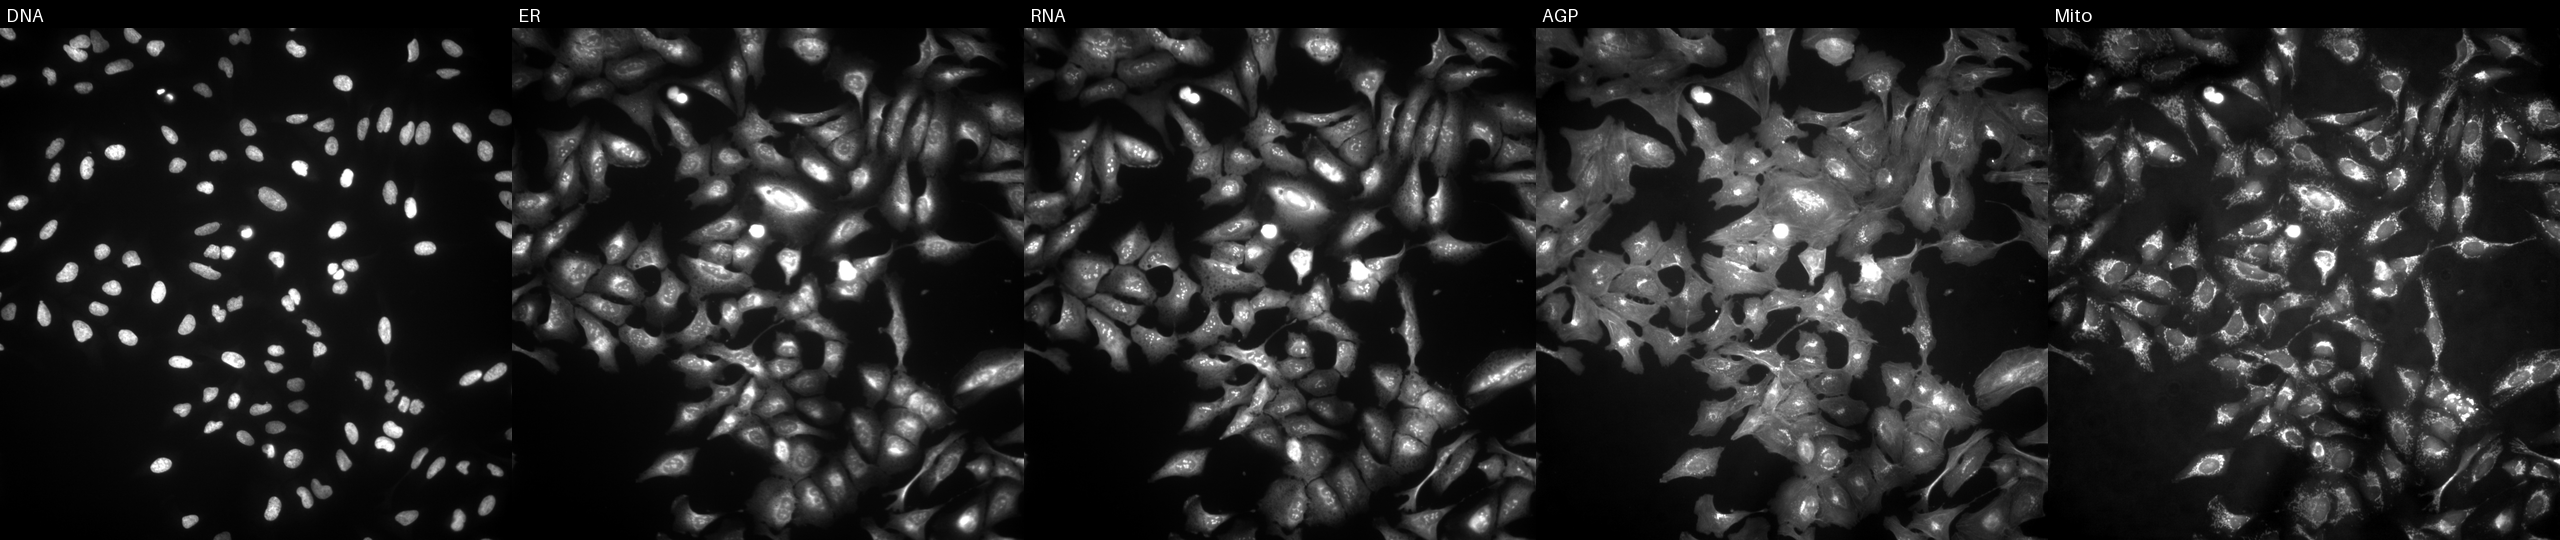
This image strip shows the five Cell Painting channels for a single field of U2OS cells transduced with an ORF construct for ZDHHC17. The five panels, left to right, show Hoechst 33342, concanavalin A, SYTO 14, phalloidin and WGA, MitoTracker.